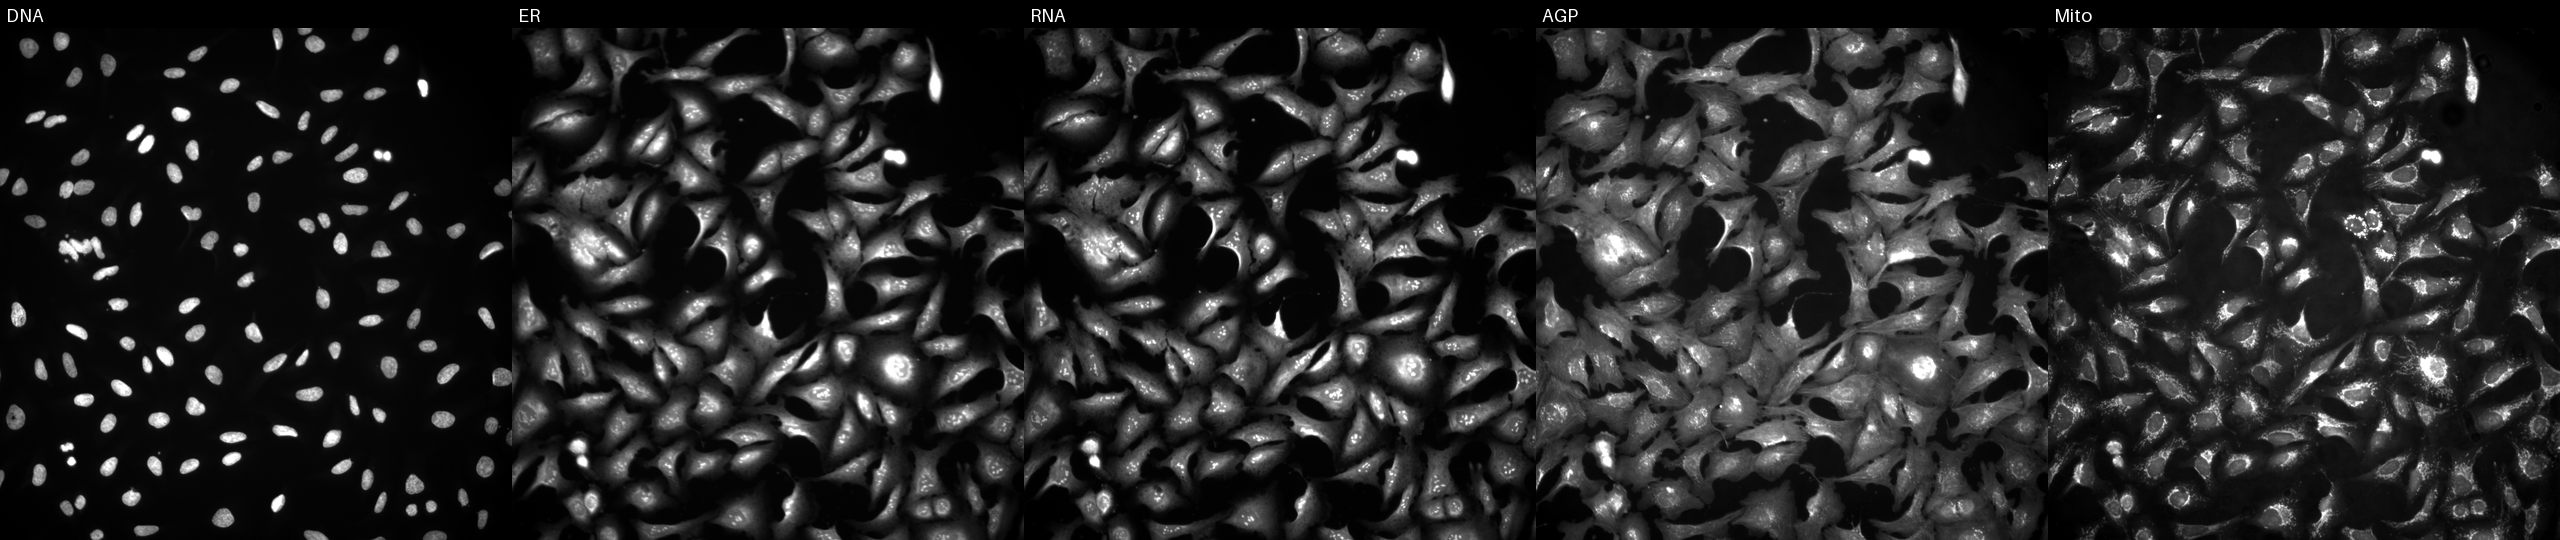
U2OS cells, Cell Painting assay, transduced with an ORF construct for OMA1. Panels show, left to right, Hoechst 33342, concanavalin A, SYTO 14, phalloidin and WGA, MitoTracker. Each panel is percentile-stretched 16-bit fluorescence.